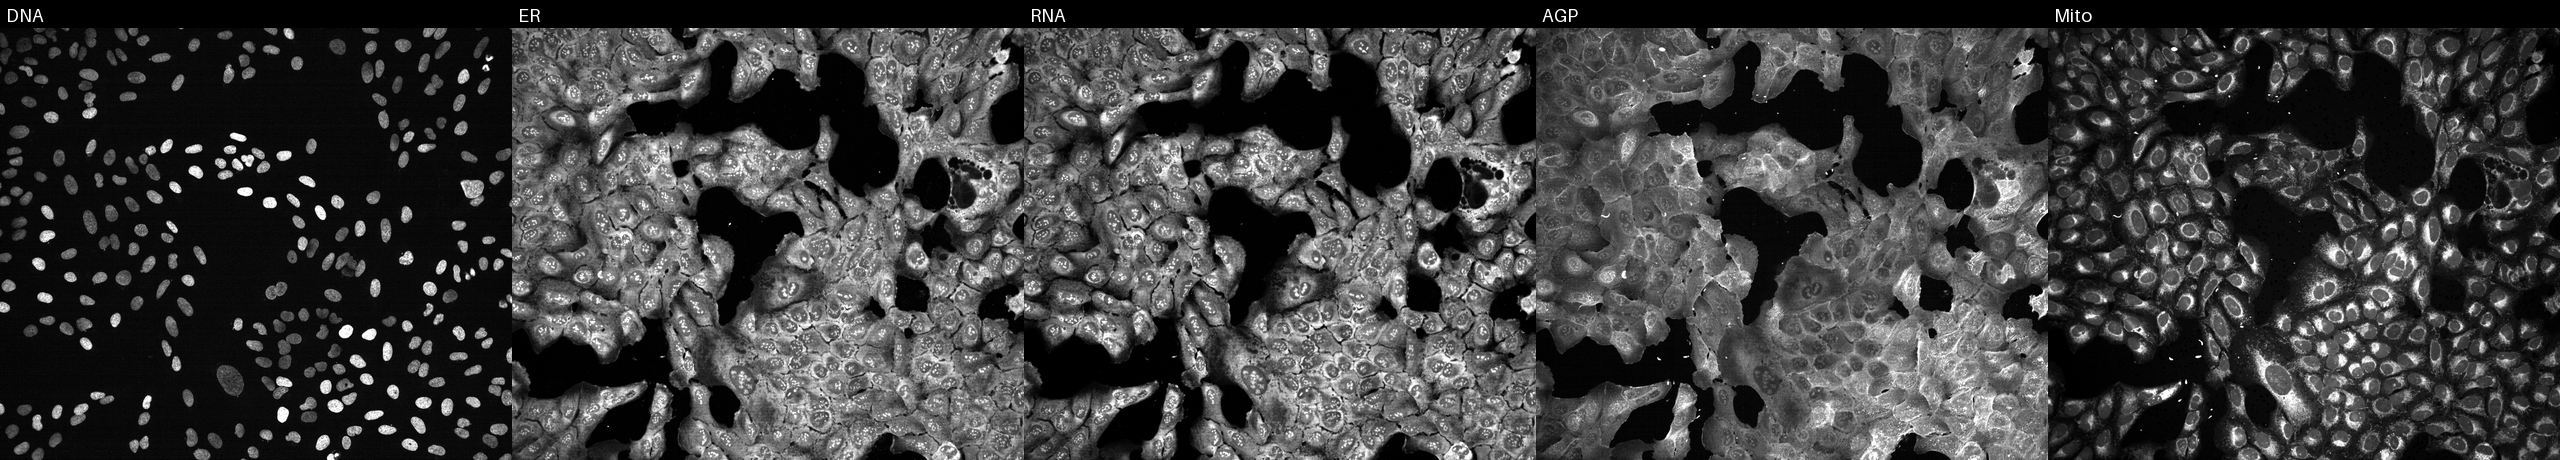
JUMP Cell Painting — CRISPR plate. U2OS cells CRISPR-edited to disrupt TMED10. Panels show, left to right, Hoechst 33342, concanavalin A, SYTO 14, phalloidin and WGA, MitoTracker. Source 13, plate CP-CC9-R2-01, well B18.